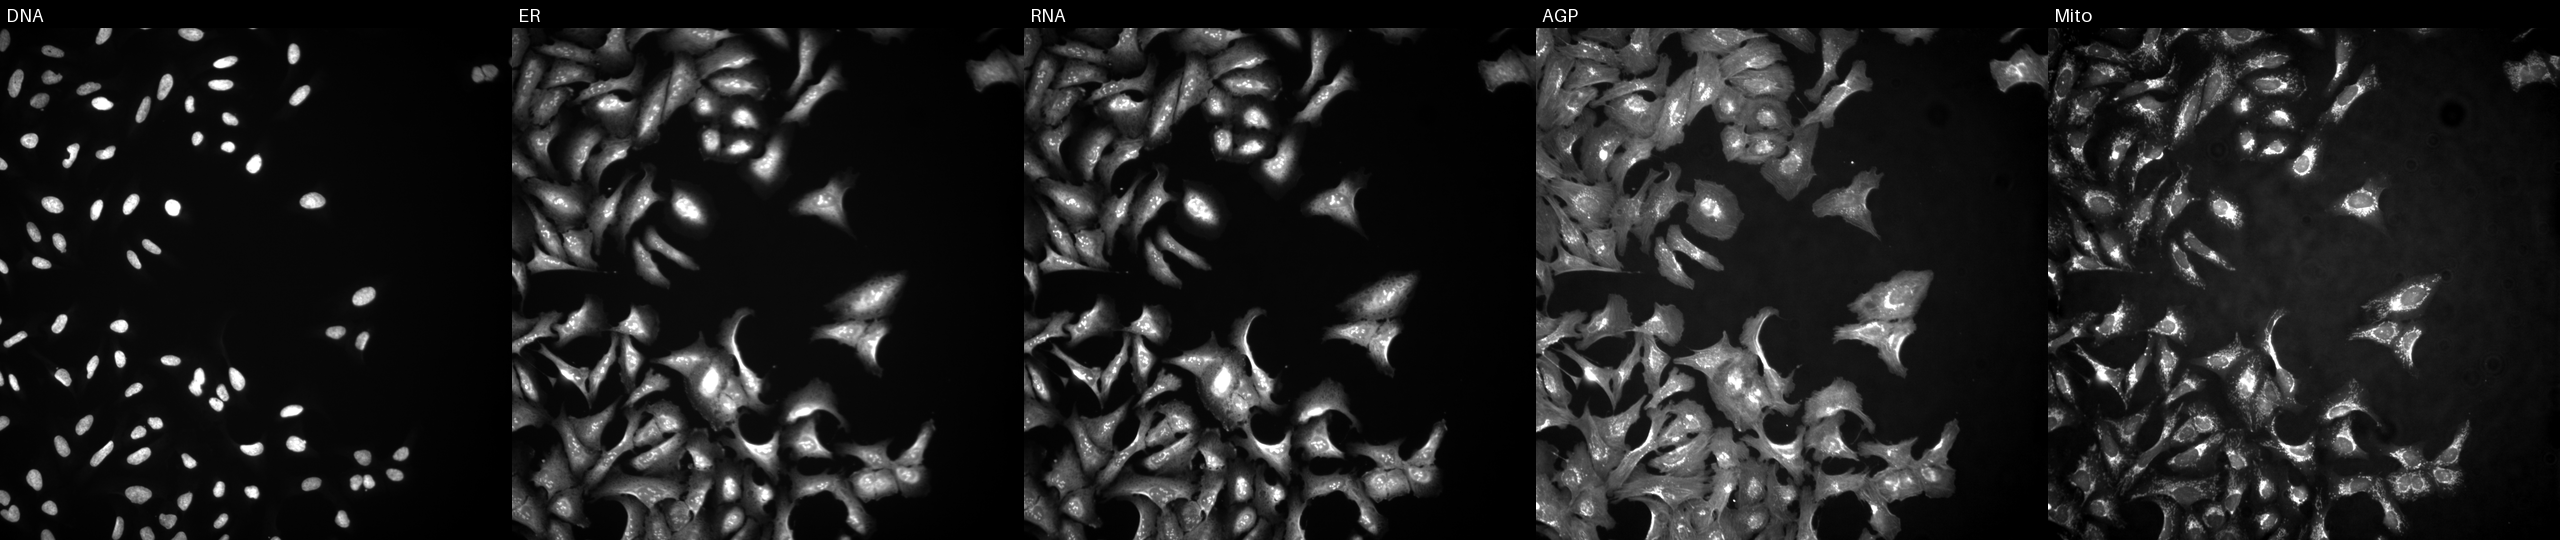
U2OS cells, Cell Painting assay, with TDRD9 overexpressed (ORF) (JUMP id JCP2022_912202). The five panels, left to right, show DNA, ER, RNA, AGP, and Mito. Each panel is percentile-stretched 16-bit fluorescence.